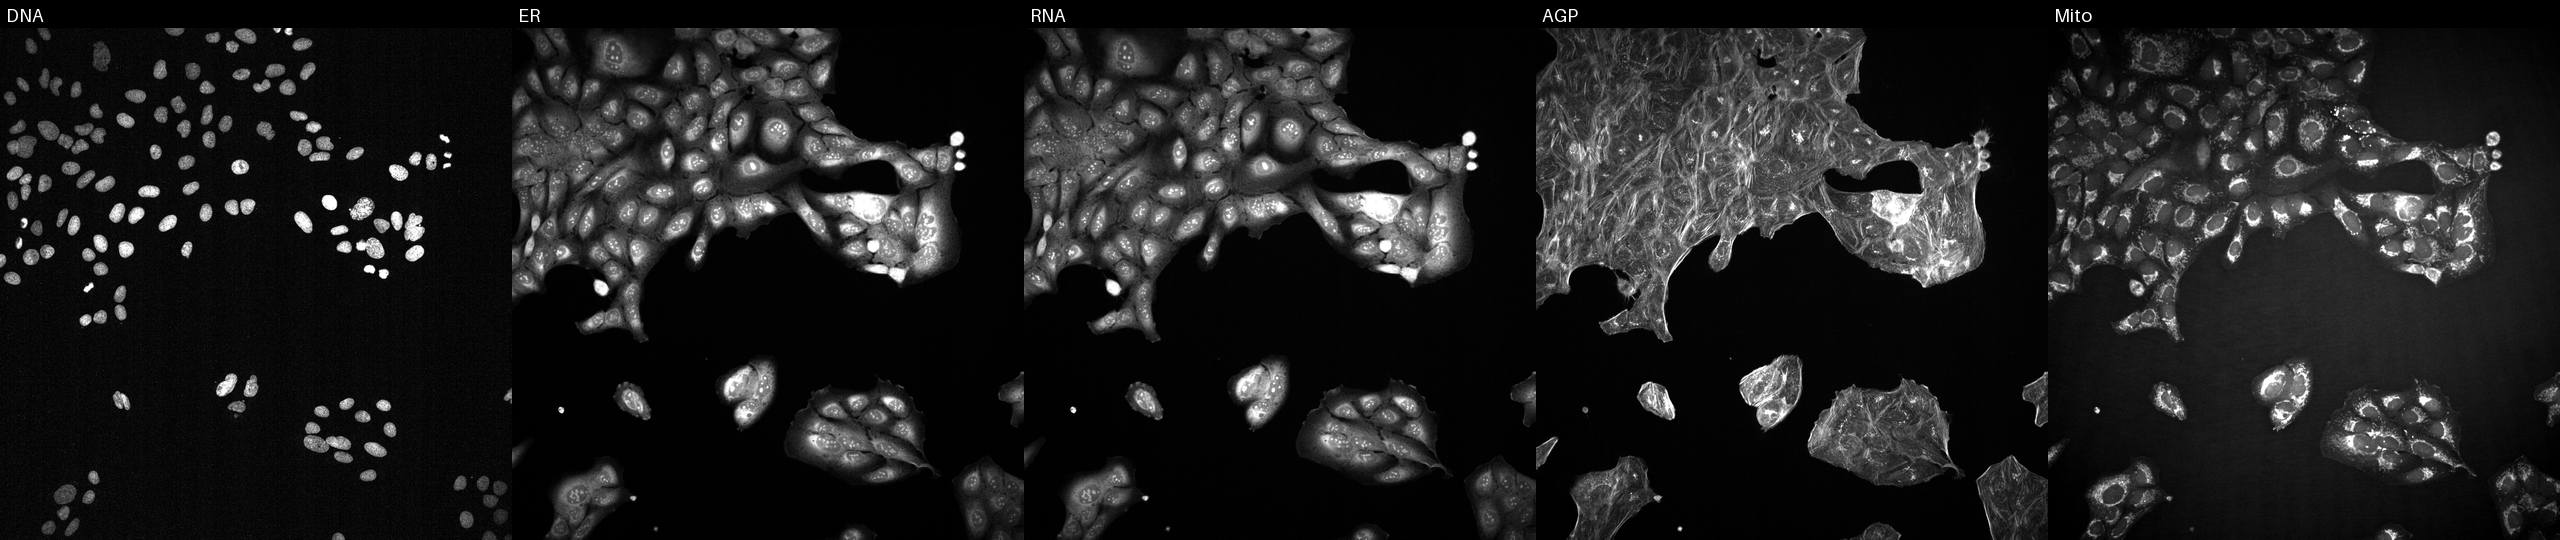
U2OS cells, Cell Painting assay, treated with a small-molecule compound (InChIKey VFSVKVQMZDJFQX-UHFFFAOYSA-N). Channels (left→right): DNA, ER, RNA, AGP, and Mito. Each panel is percentile-stretched 16-bit fluorescence.